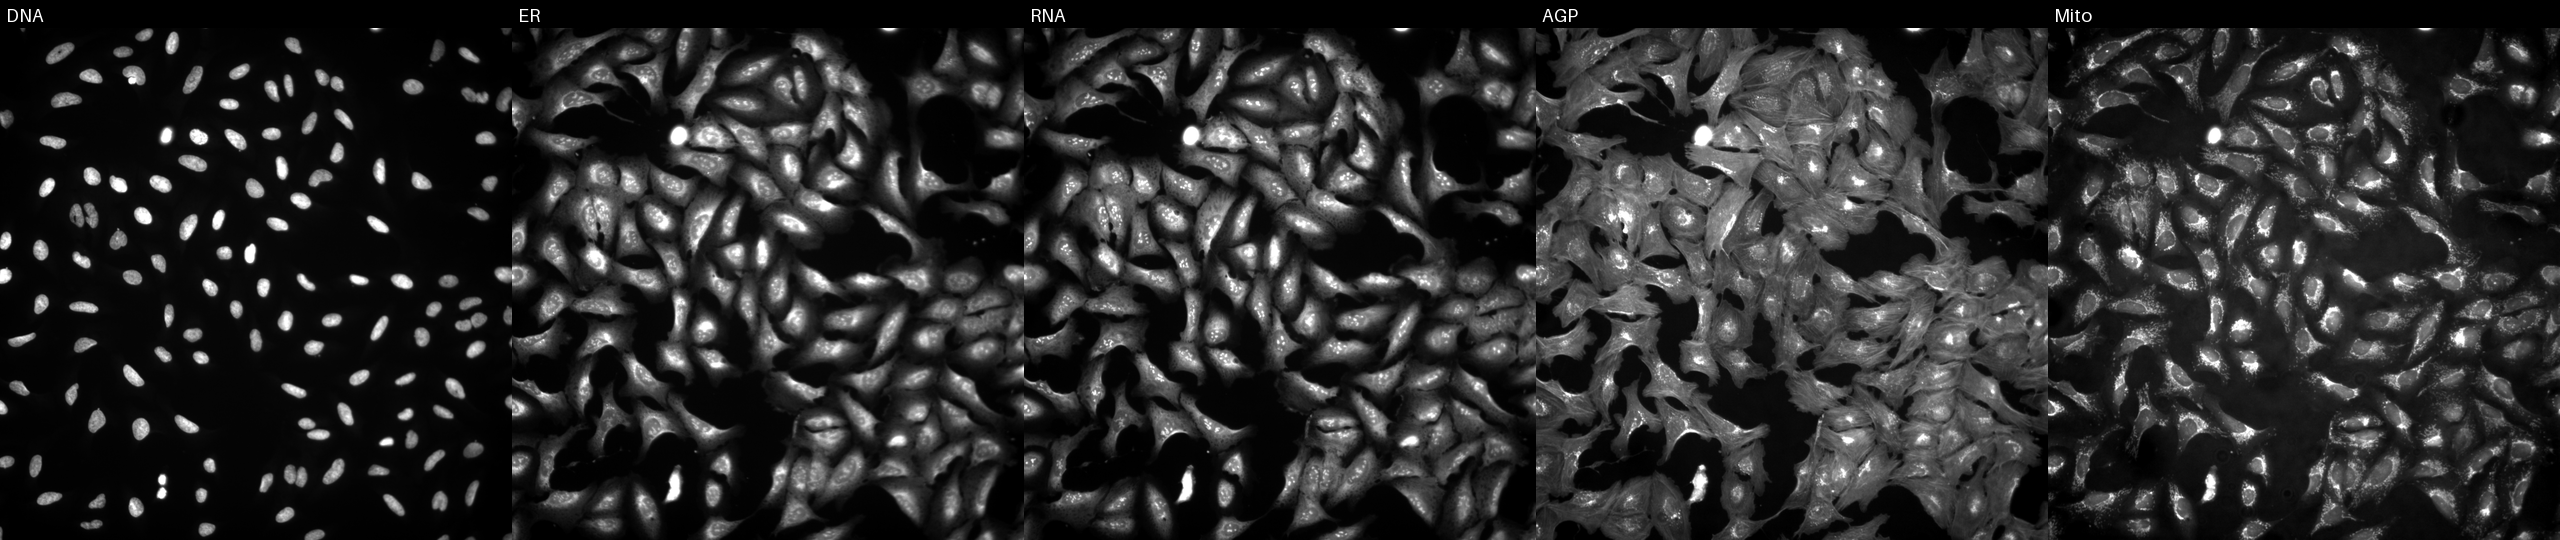
JUMP Cell Painting — ORF plate. U2OS cells transduced with a failed ORF construct (JUMP BAD CONSTRUCT marker) (JUMP id JCP2022_900001). Channels (left→right): DNA (nuclei); ER (endoplasmic reticulum); RNA (nucleoli and cytoplasmic RNA); AGP (actin cytoskeleton, Golgi, and plasma membrane); Mito (mitochondria).